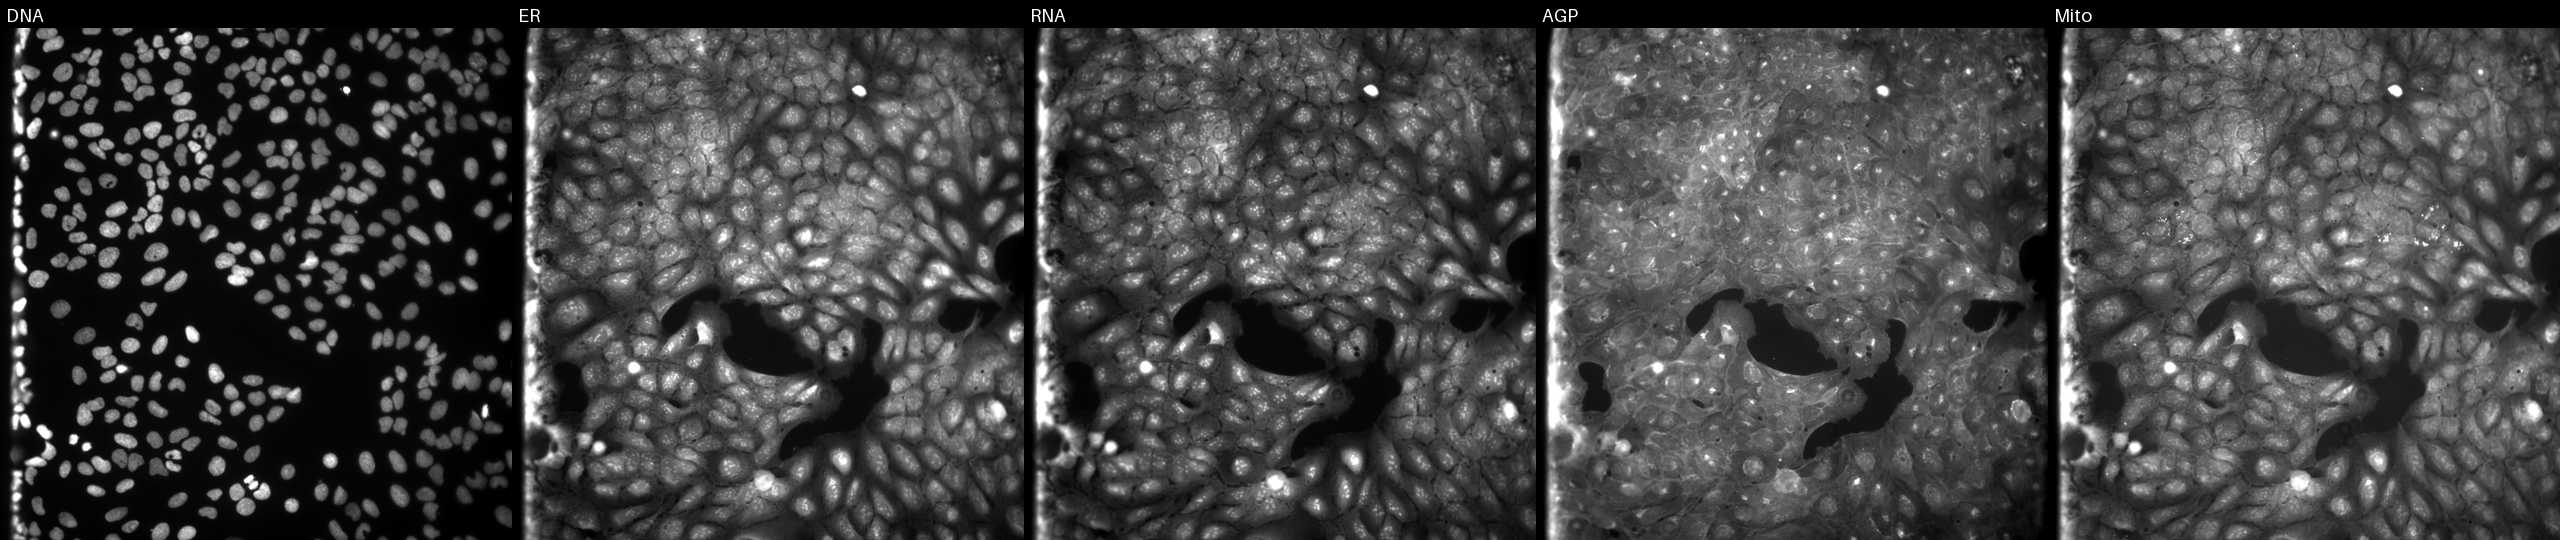
High-content fluorescence microscopy (Cell Painting). Cell line: U2OS. Perturbation: treated with a small-molecule compound (InChIKey LHGHIHJGYHJGOX-UHFFFAOYSA-N) [SMILES: Cc1nc2ccccc2n1CC(=O)c1ccccc1]. Channels (left→right): DNA (nuclei); ER (endoplasmic reticulum); RNA (nucleoli and cytoplasmic RNA); AGP (actin cytoskeleton, Golgi, and plasma membrane); Mito (mitochondria).